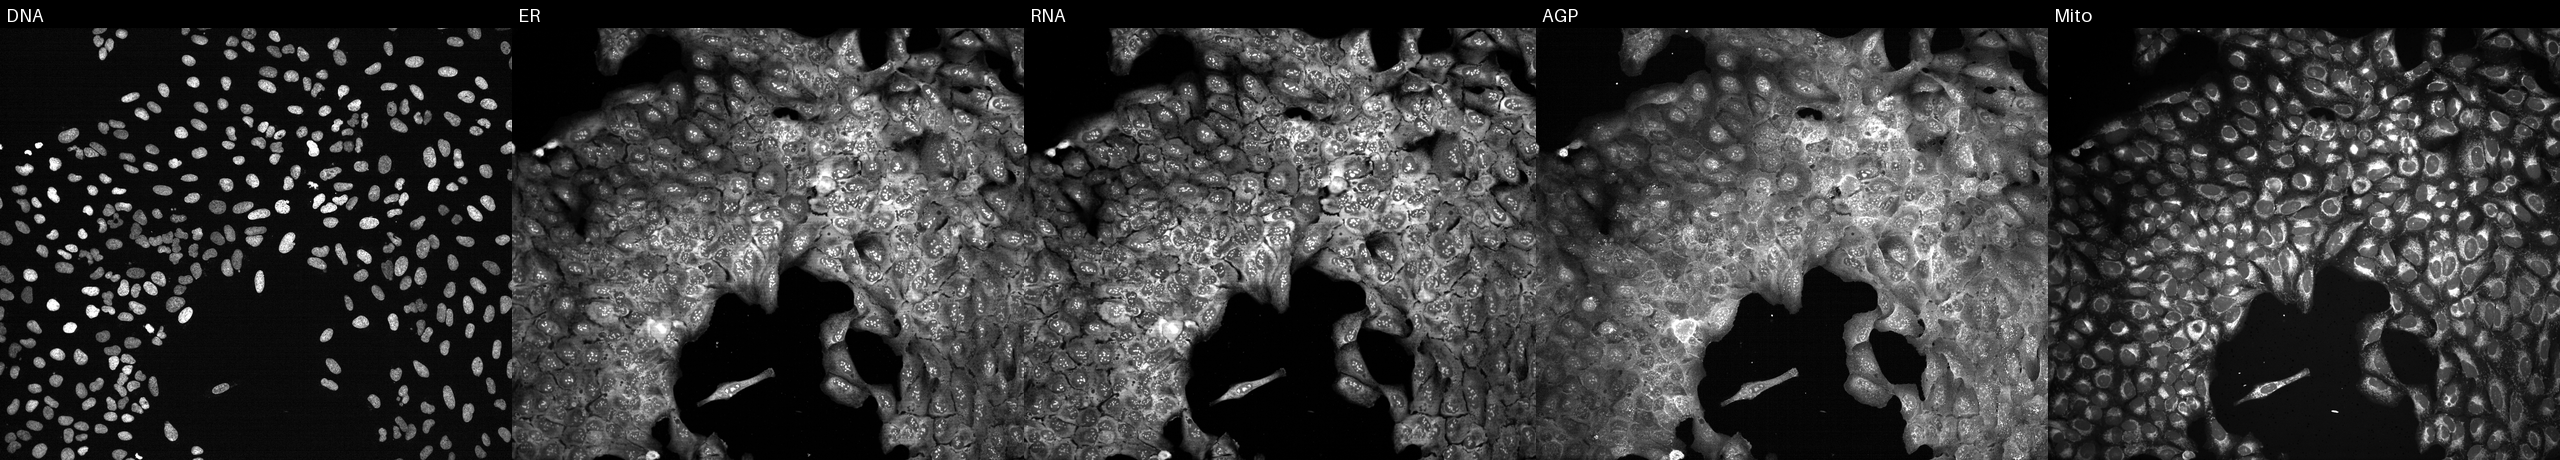
U2OS cells, Cell Painting assay, following CRISPR knockout of MGAT3. Panels show, left to right, Hoechst 33342, concanavalin A, SYTO 14, phalloidin and WGA, MitoTracker. Each panel is percentile-stretched 16-bit fluorescence.